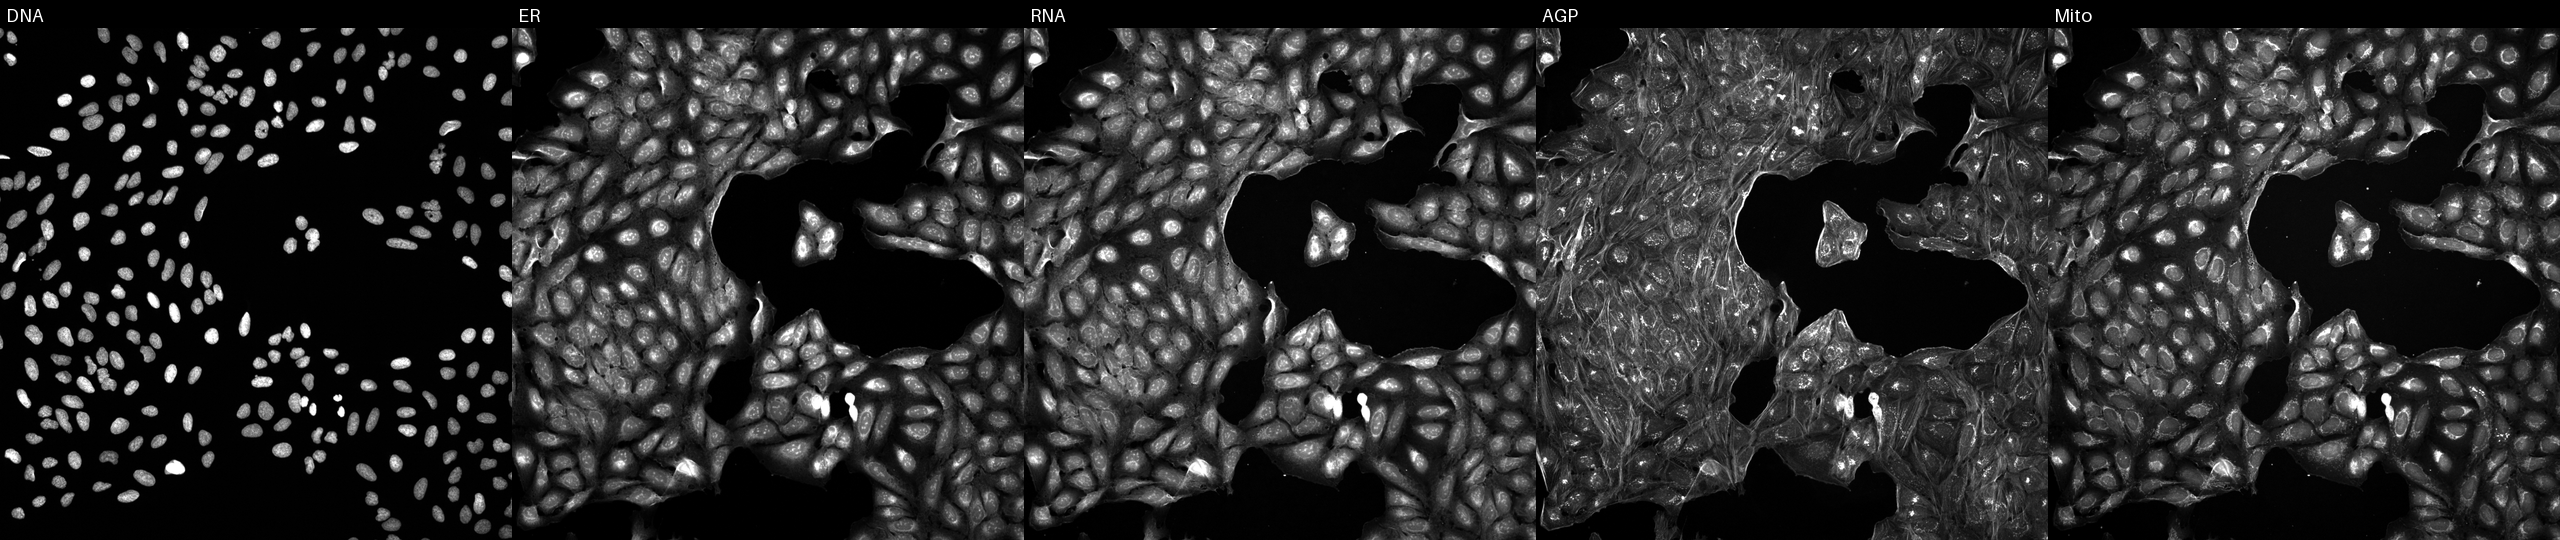
Five-channel Cell Painting image of U2OS cells perturbed with a small-molecule compound (InChIKey QYSRHCAJZHGRDH-UHFFFAOYSA-N) (JUMP id JCP2022_076757). Panels show, left to right, DNA (nuclei); ER (endoplasmic reticulum); RNA (nucleoli and cytoplasmic RNA); AGP (actin cytoskeleton, Golgi, and plasma membrane); Mito (mitochondria).